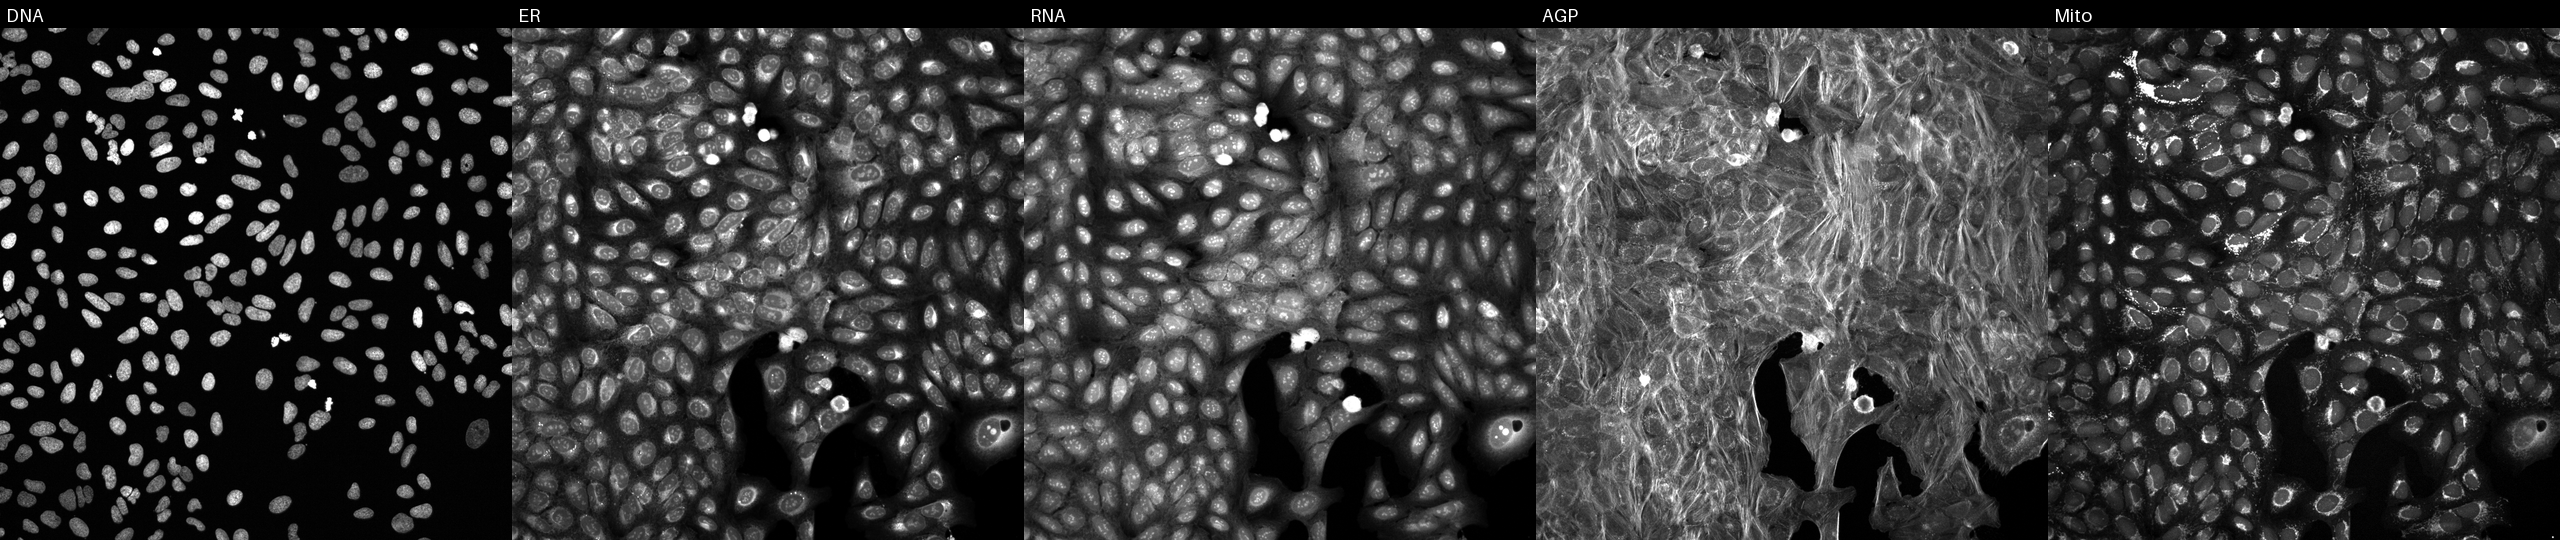
U2OS cells, Cell Painting assay, treated with a small-molecule compound (InChIKey ZALNLEMSFRTZRJ-UHFFFAOYSA-N) (JUMP id JCP2022_112071). Channels (left→right): DNA, ER, RNA, AGP, and Mito. Each panel is percentile-stretched 16-bit fluorescence. Source 6, plate 110000293082, well G20.